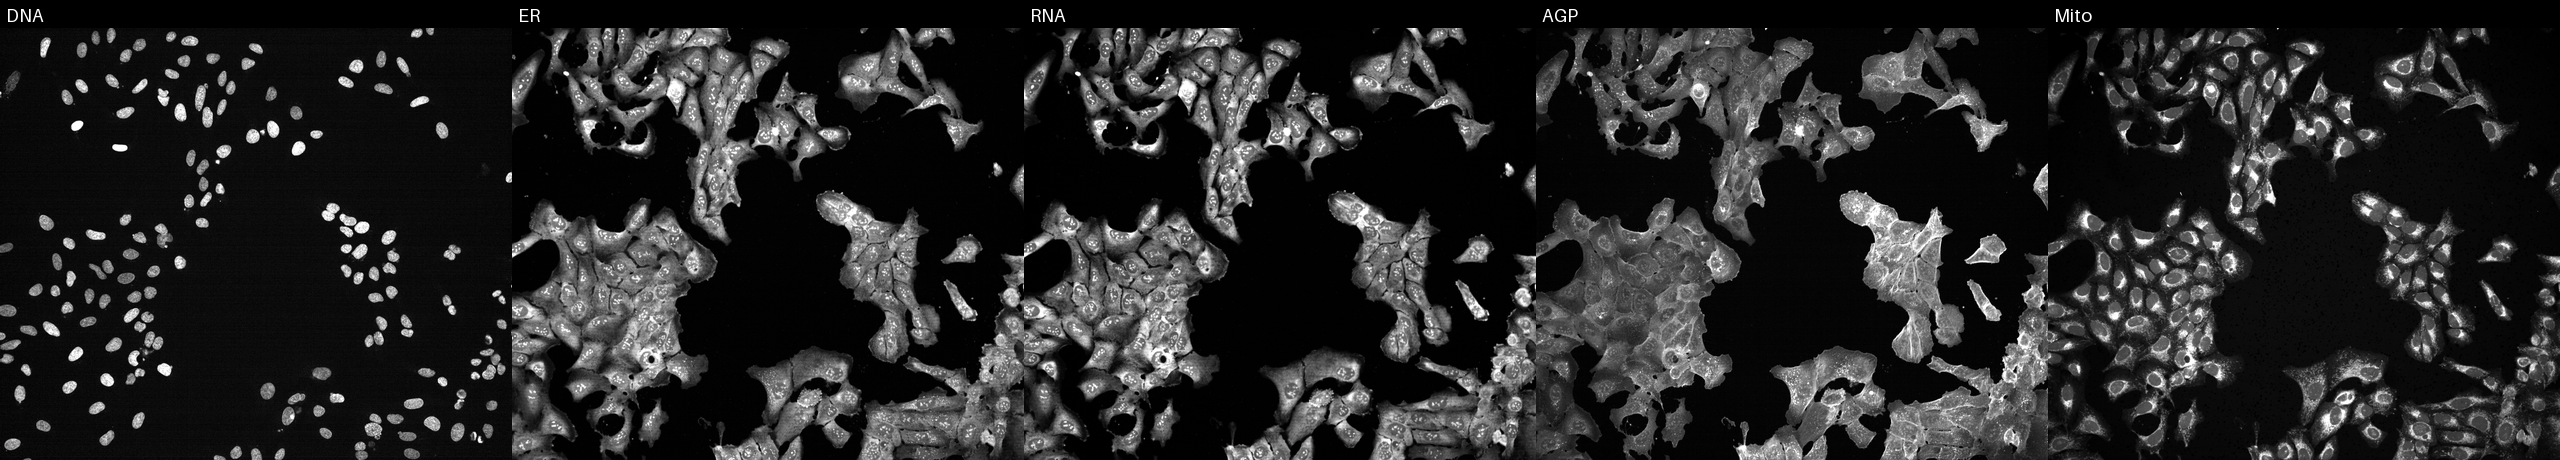
U2OS cells, Cell Painting assay, with NLN knocked out by CRISPR. Panels show, left to right, DNA, ER, RNA, AGP, and Mito. Each panel is percentile-stretched 16-bit fluorescence.